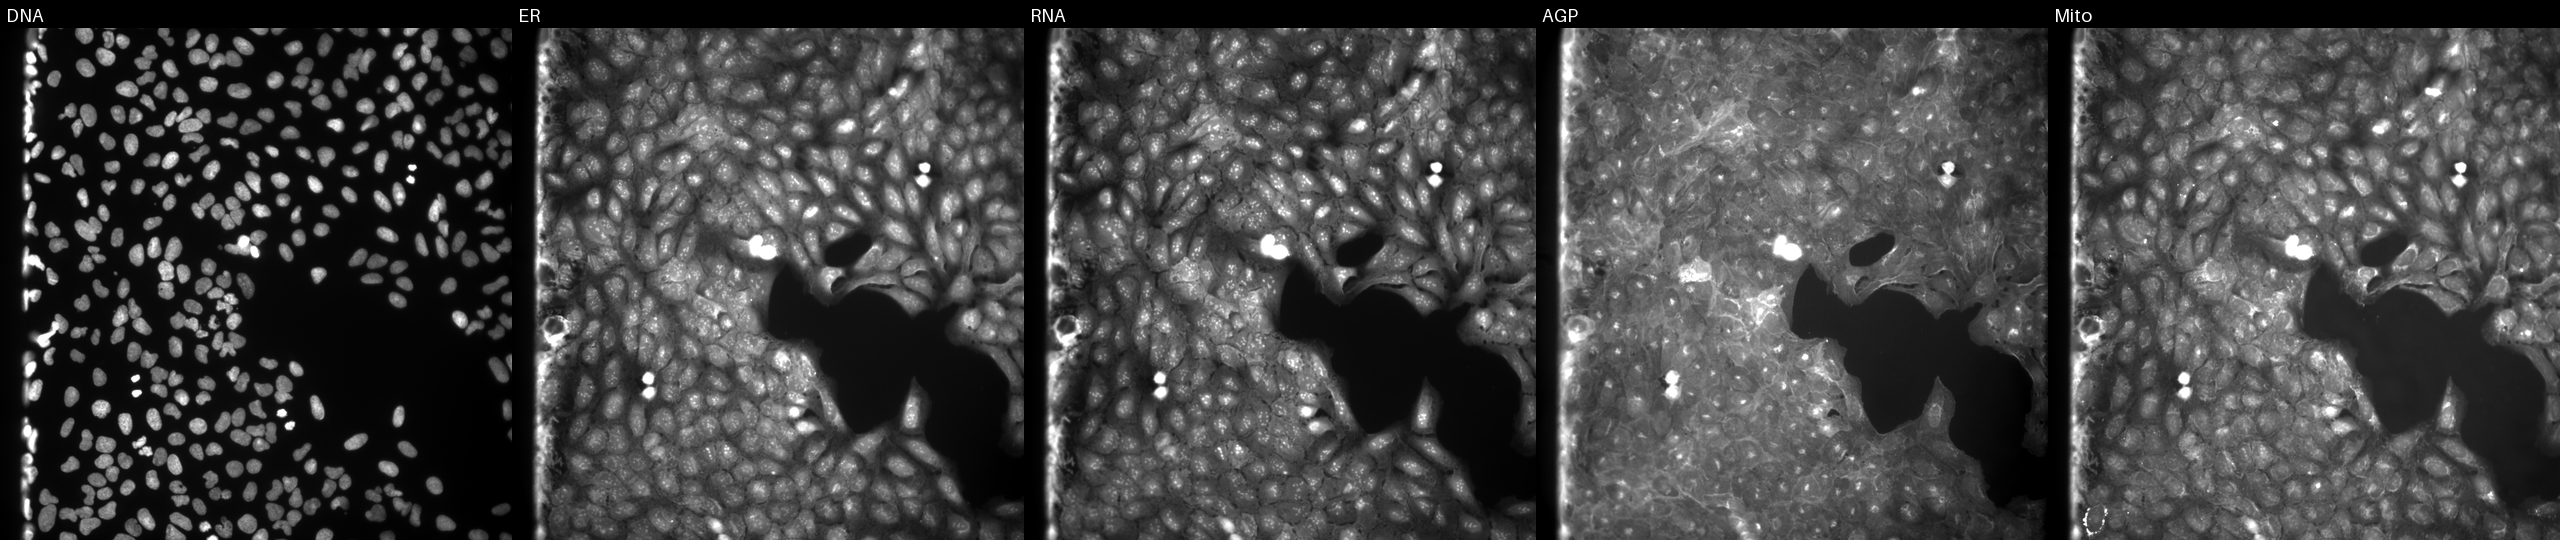
High-content fluorescence microscopy (Cell Painting). Cell line: U2OS. Perturbation: perturbed with a small-molecule compound [SMILES: O=S(=O)(c1cccc2nsnc12)N1CCN(CC=Cc2ccccc2)CC1] (JUMP id JCP2022_071188). From left to right: DNA, ER, RNA, AGP, and Mito. Source 9, plate GR00003382, well K06.